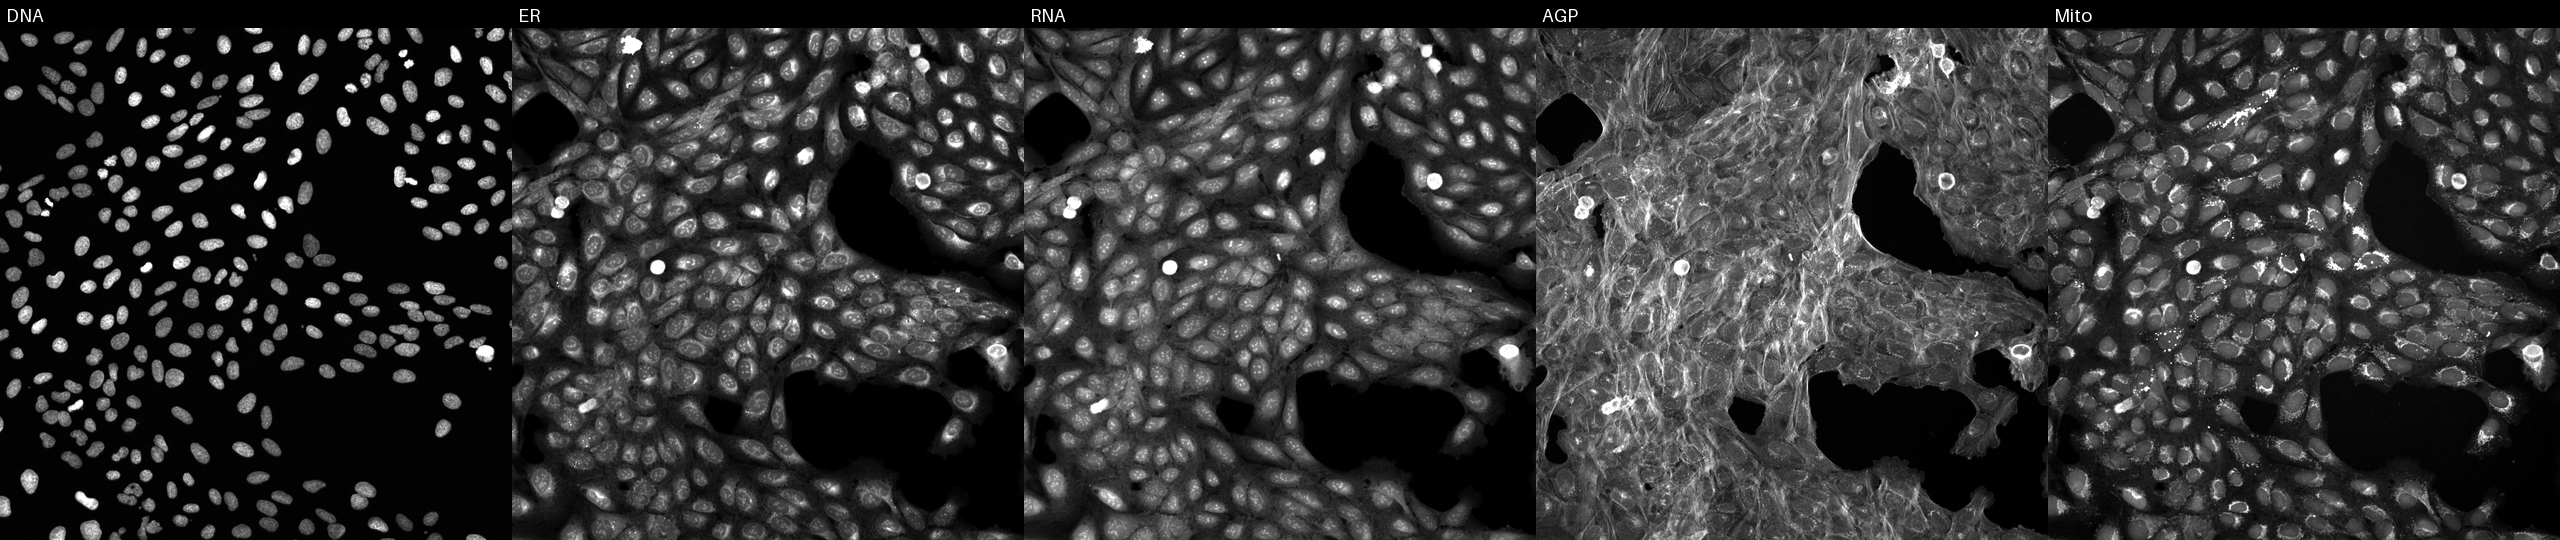
High-content fluorescence microscopy (Cell Painting). Cell line: U2OS. Perturbation: treated with a small-molecule compound (InChIKey IIQUYGWWHIHOCF-UHFFFAOYSA-N). Panels show, left to right, DNA (nuclei); ER (endoplasmic reticulum); RNA (nucleoli and cytoplasmic RNA); AGP (actin cytoskeleton, Golgi, and plasma membrane); Mito (mitochondria). Source 6, plate 110000294901, well J01.